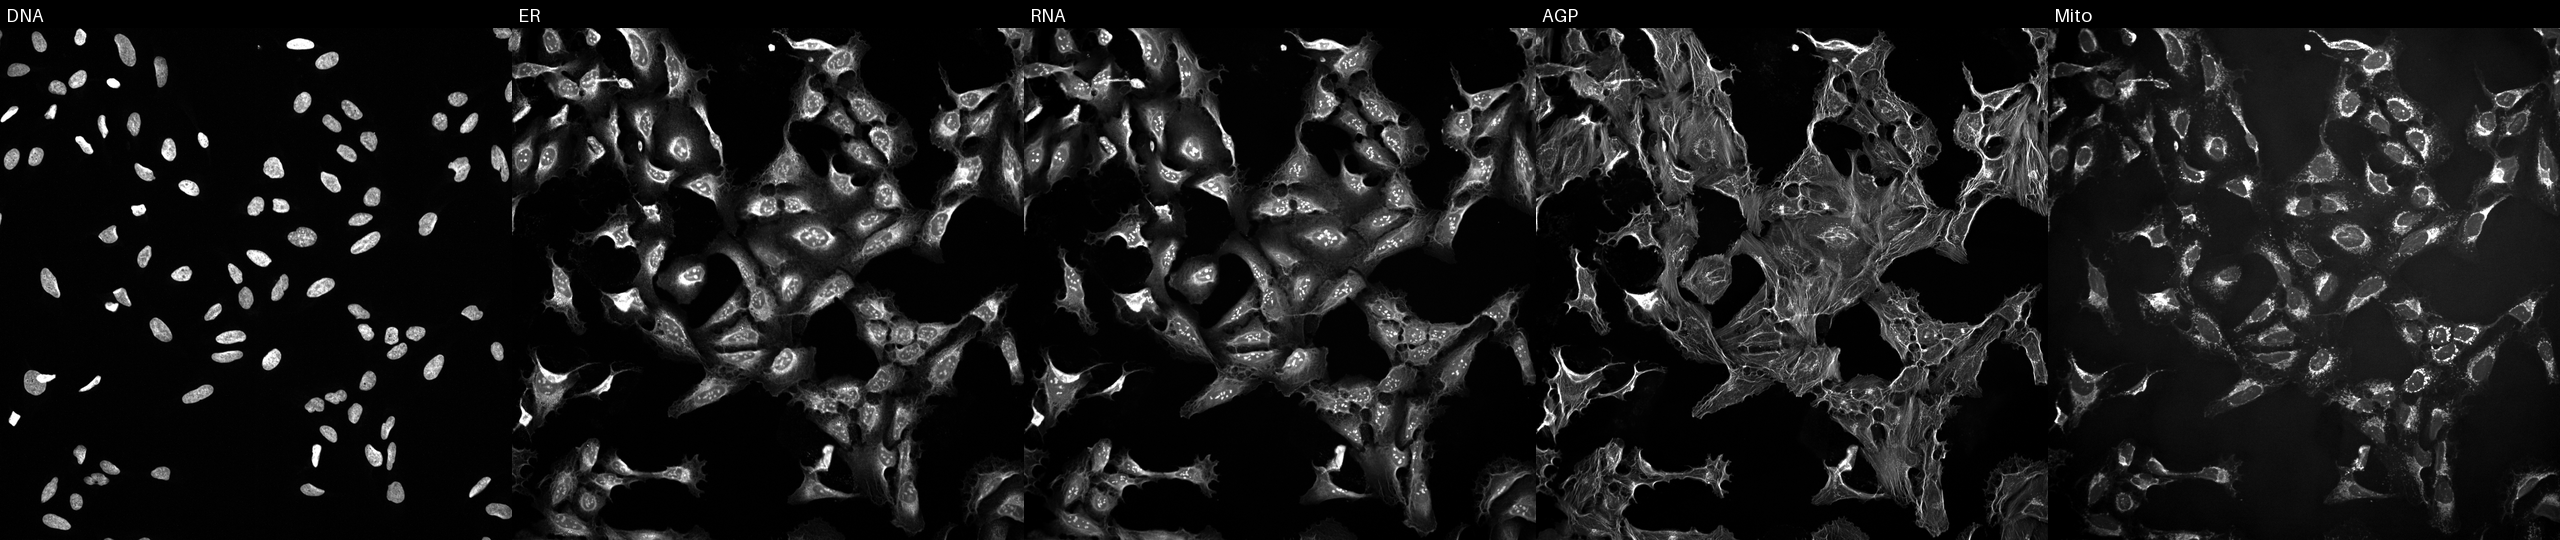
Five-channel Cell Painting image of U2OS cells perturbed with a small-molecule compound (InChIKey IPSSXIMJJXSJQB-UHFFFAOYSA-N) (JUMP id JCP2022_036614). Channels (left→right): Hoechst 33342, concanavalin A, SYTO 14, phalloidin and WGA, MitoTracker. Source 10, plate Dest210727-153003, well L05.